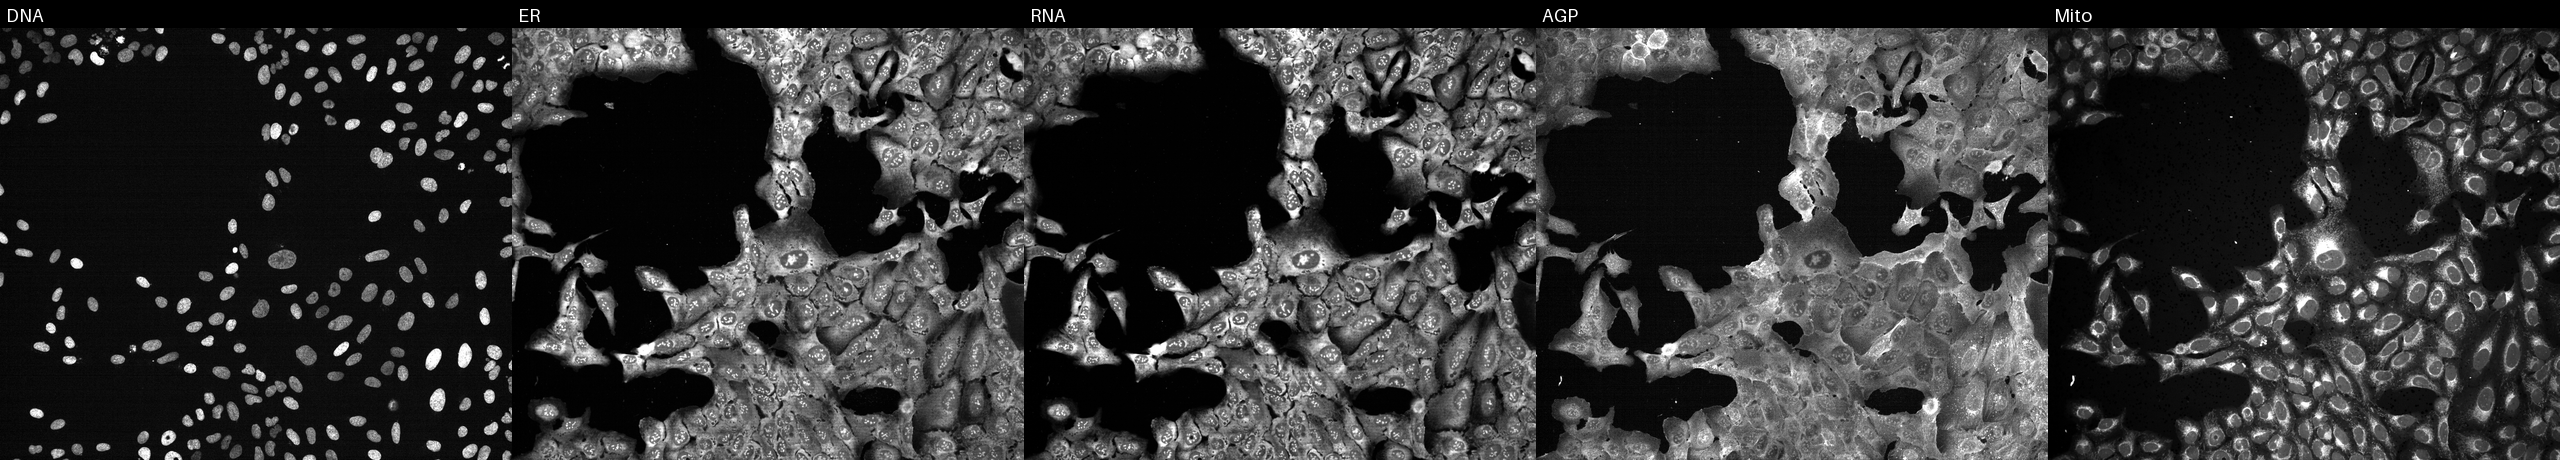
Panels show, left to right, DNA (nuclei); ER (endoplasmic reticulum); RNA (nucleoli and cytoplasmic RNA); AGP (actin cytoskeleton, Golgi, and plasma membrane); Mito (mitochondria). U2OS osteosarcoma cells following CRISPR knockout of IL10RB (JUMP id JCP2022_803362). Cell Painting assay, JUMP-CP dataset.